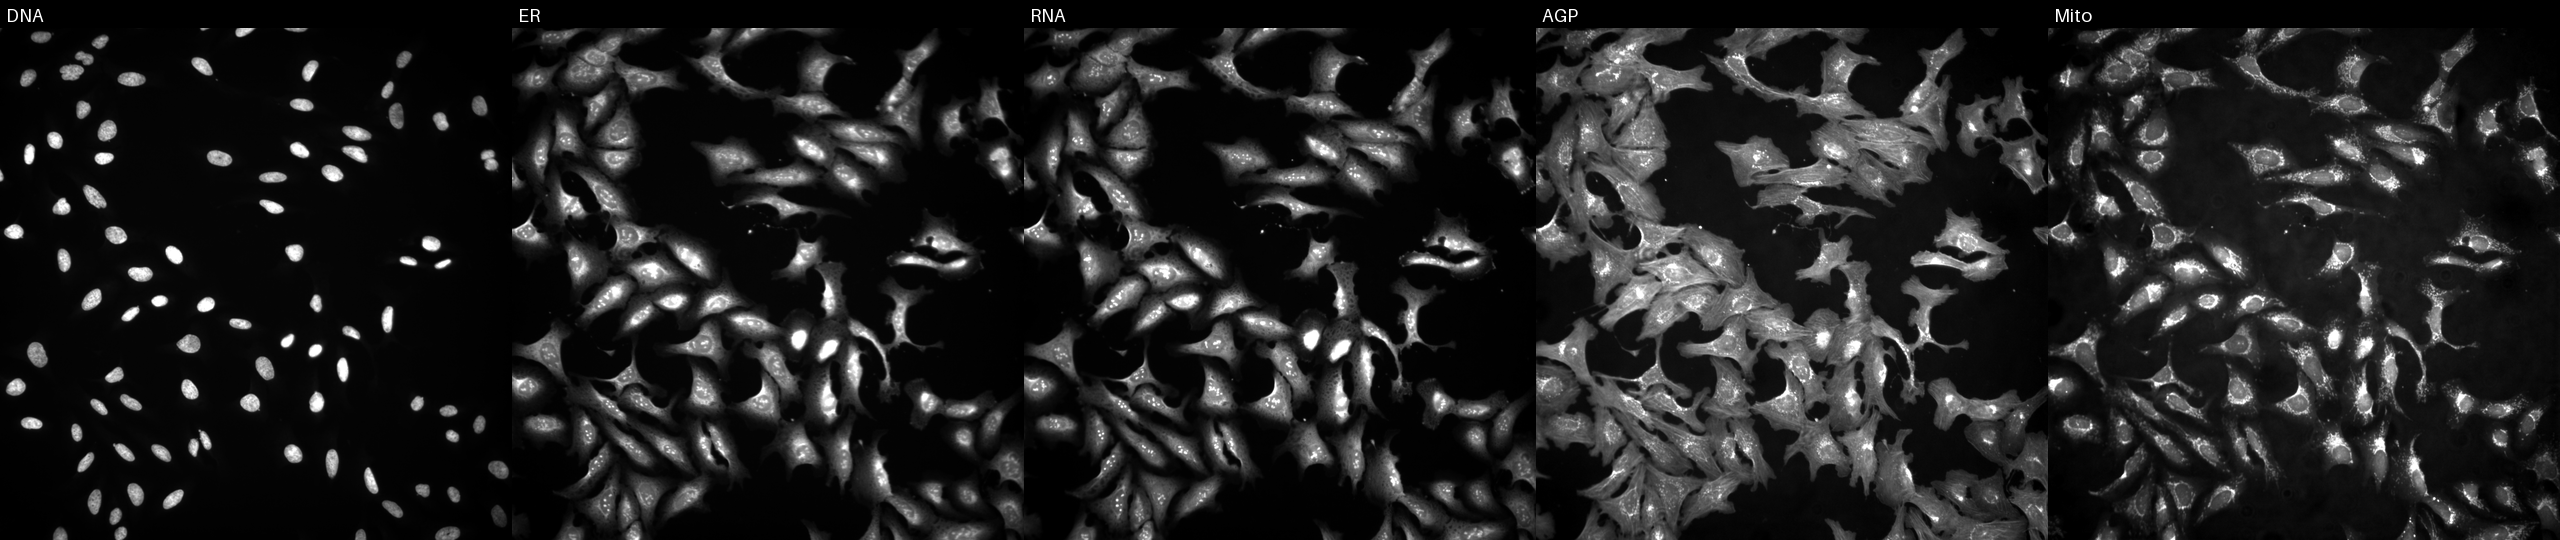
High-content fluorescence microscopy (Cell Painting). Cell line: U2OS. Perturbation: transduced with an ORF construct for PIK3R2 (JUMP id JCP2022_910282). Channels (left→right): DNA (nuclei); ER (endoplasmic reticulum); RNA (nucleoli and cytoplasmic RNA); AGP (actin cytoskeleton, Golgi, and plasma membrane); Mito (mitochondria).